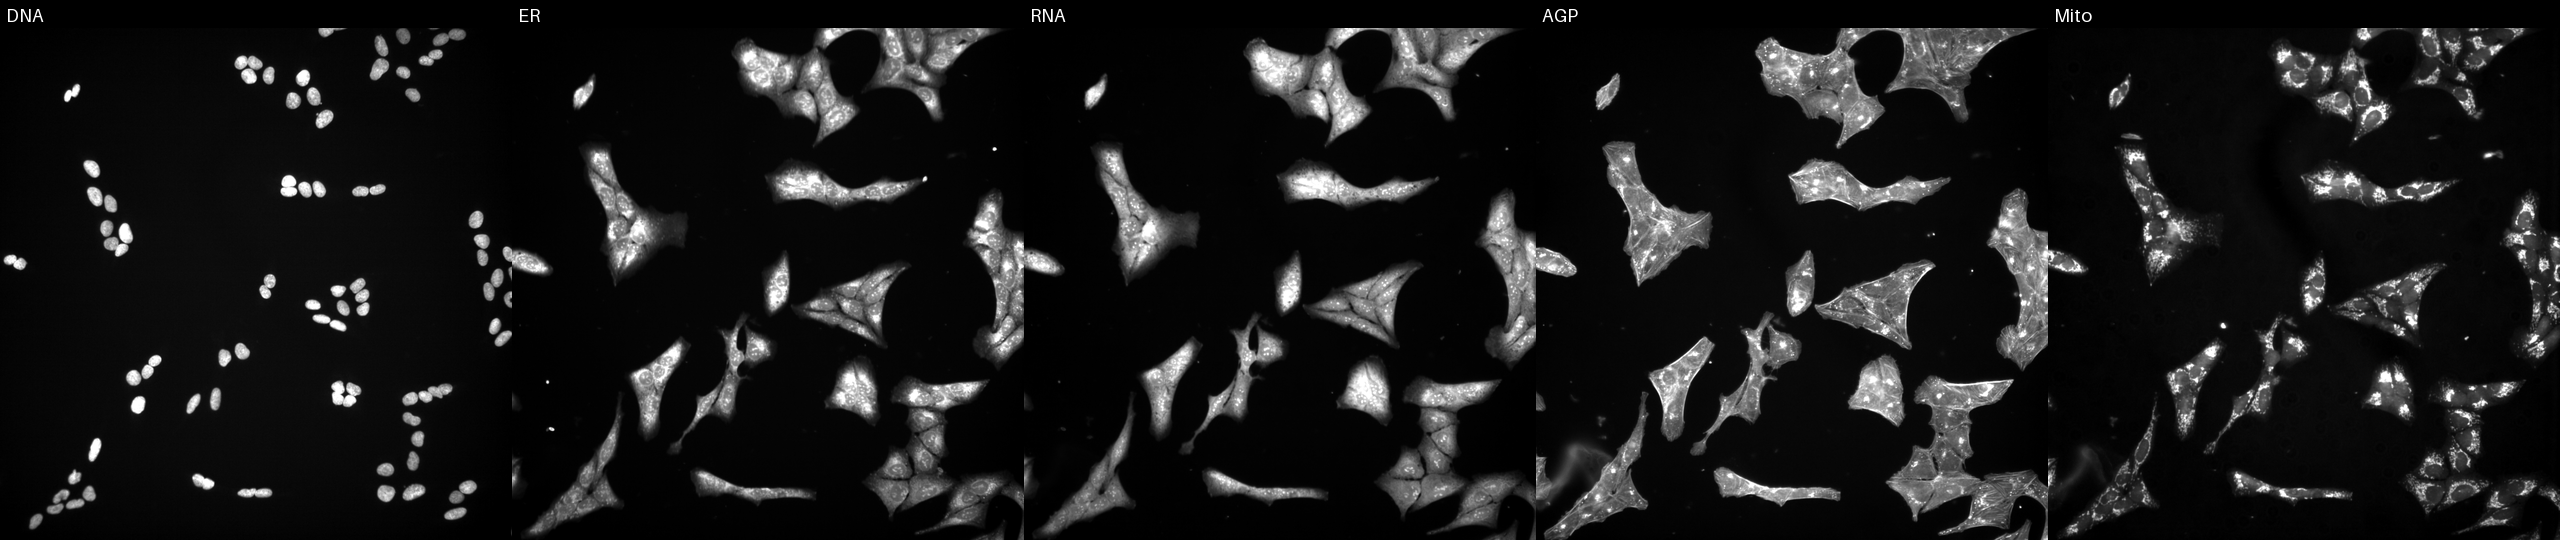
Five-channel Cell Painting image of U2OS cells exposed to a small-molecule compound [SMILES: N=c1[nH]cnc2c1c(-c1cccc(OCc3ccccc3)c1)cn2C1CC(CN2CCC2)C1] (JUMP id JCP2022_000794). From left to right: Hoechst 33342, concanavalin A, SYTO 14, phalloidin and WGA, MitoTracker.